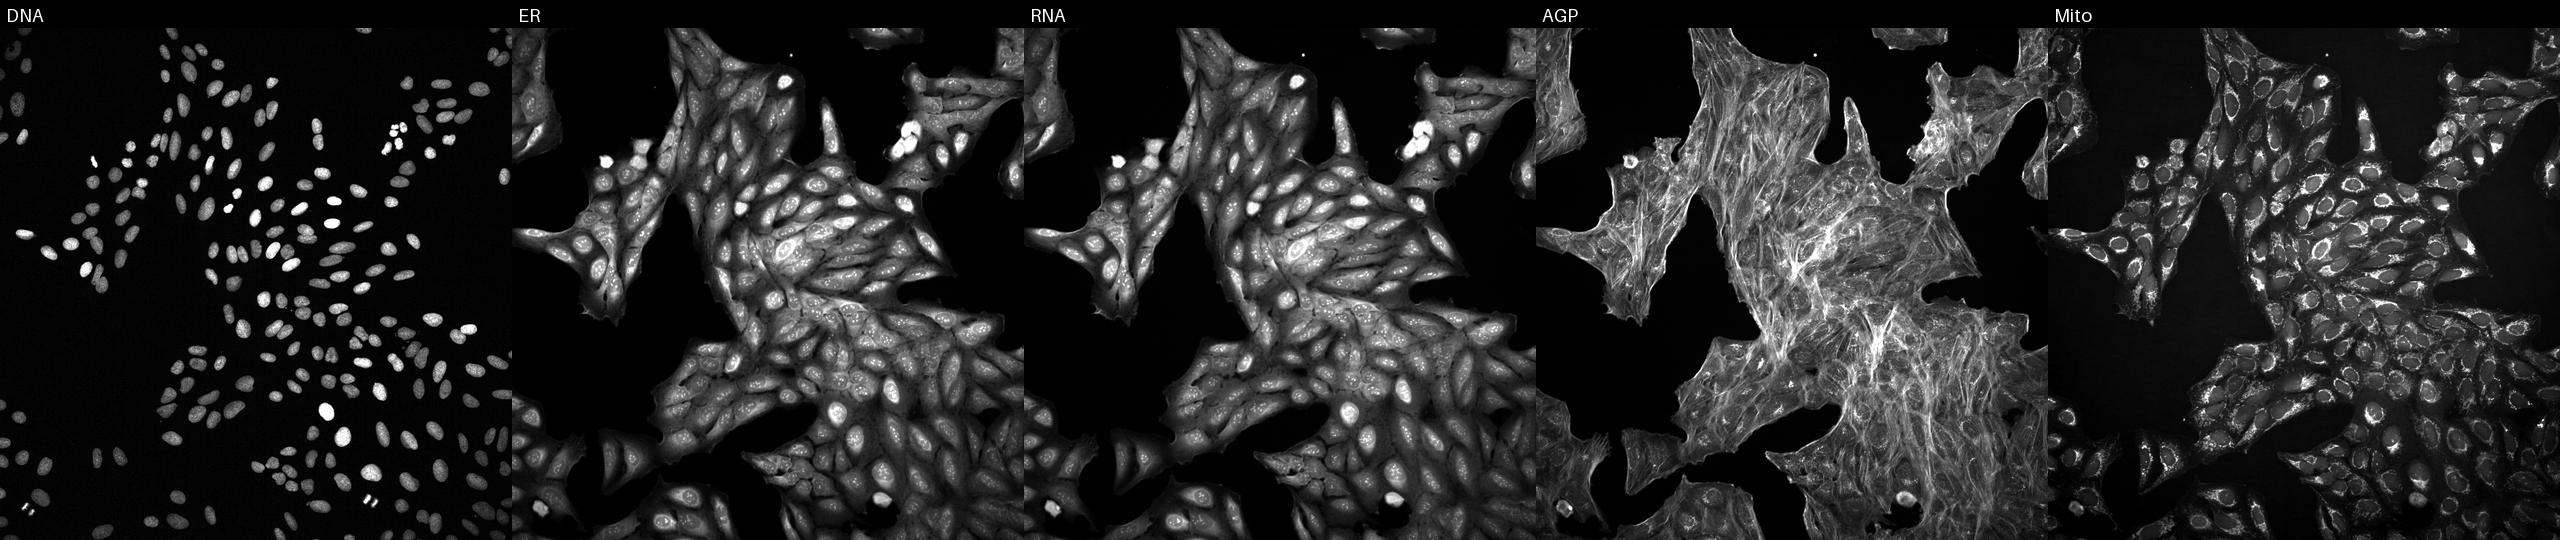
This image strip shows the five Cell Painting channels for a single field of U2OS cells treated with dexamethasone (positive-control compound). Channels (left→right): Hoechst 33342, concanavalin A, SYTO 14, phalloidin and WGA, MitoTracker. Source 2, plate 1053601763, well K01.